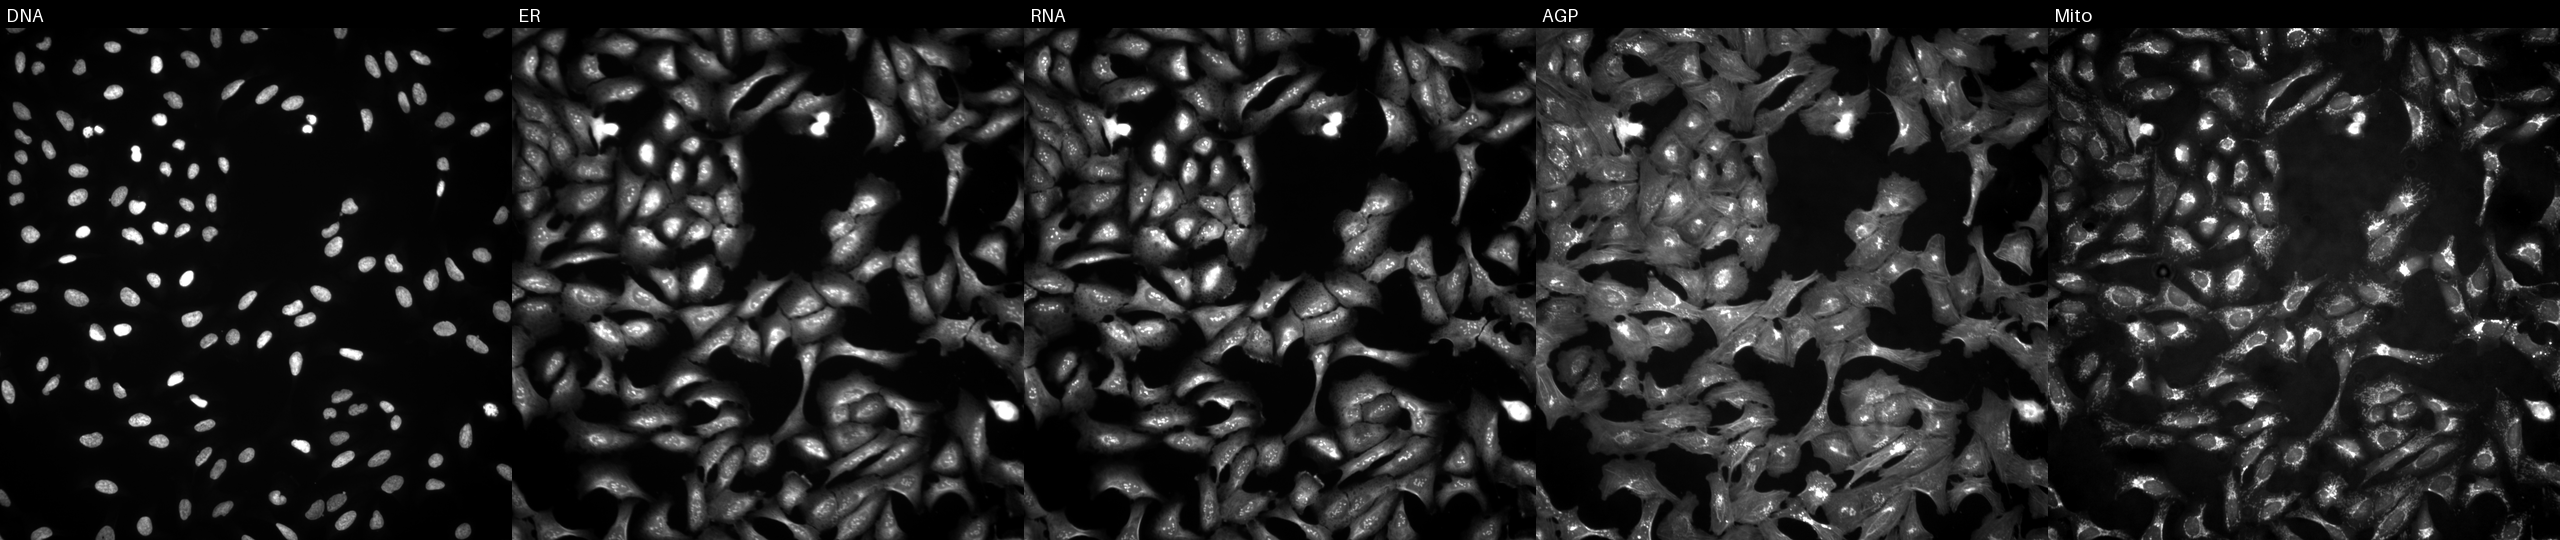
JUMP Cell Painting — ORF plate. U2OS cells transduced with an ORF construct for VMA21. From left to right: DNA, ER, RNA, AGP, and Mito.